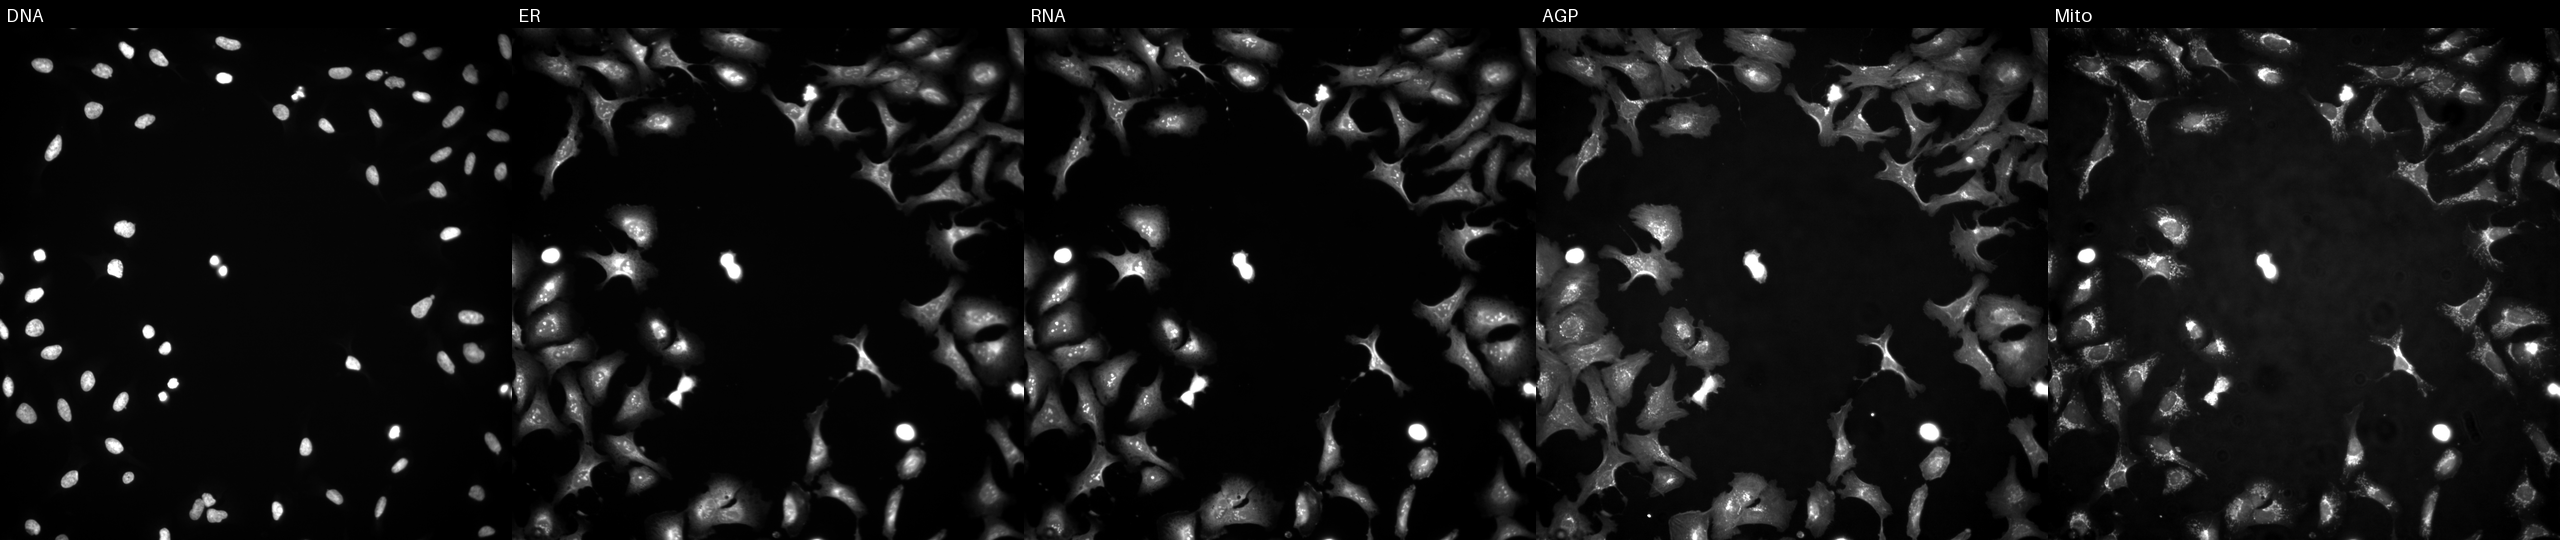
JUMP Cell Painting — ORF plate. U2OS cells with PSMC4 overexpressed (ORF) (JUMP id JCP2022_914544). Panels show, left to right, DNA, ER, RNA, AGP, and Mito.